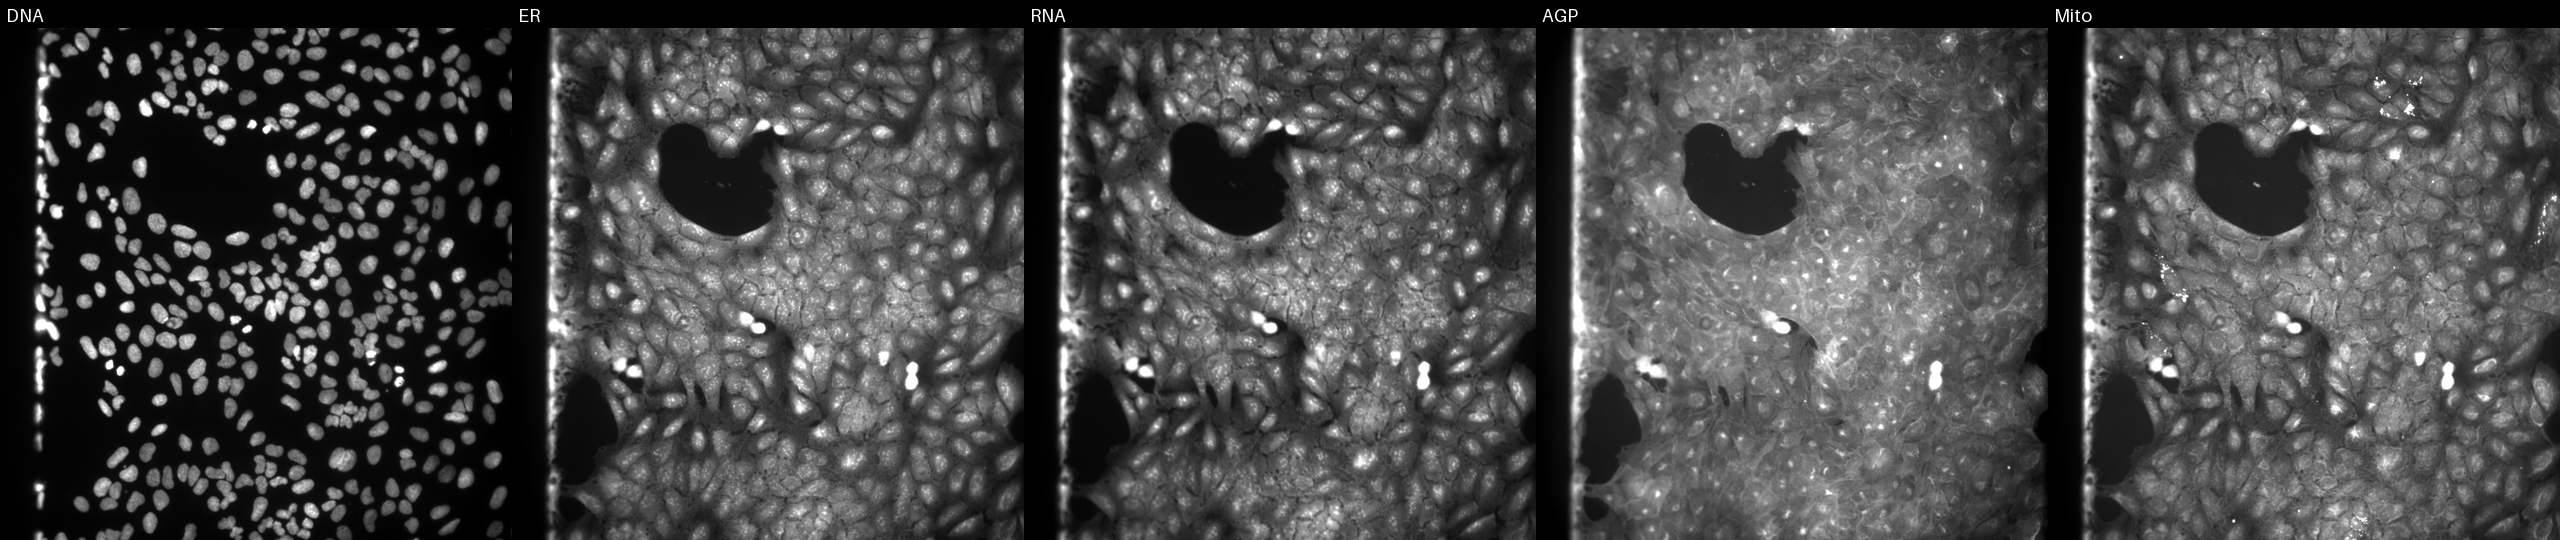
From left to right: Hoechst 33342, concanavalin A, SYTO 14, phalloidin and WGA, MitoTracker. U2OS osteosarcoma cells treated with a small-molecule compound (InChIKey MMBOGZMKKJDFKV-UHFFFAOYSA-N) (JUMP id JCP2022_055018). Cell Painting assay, JUMP-CP dataset. Source 9, plate GR00003382, well H03.